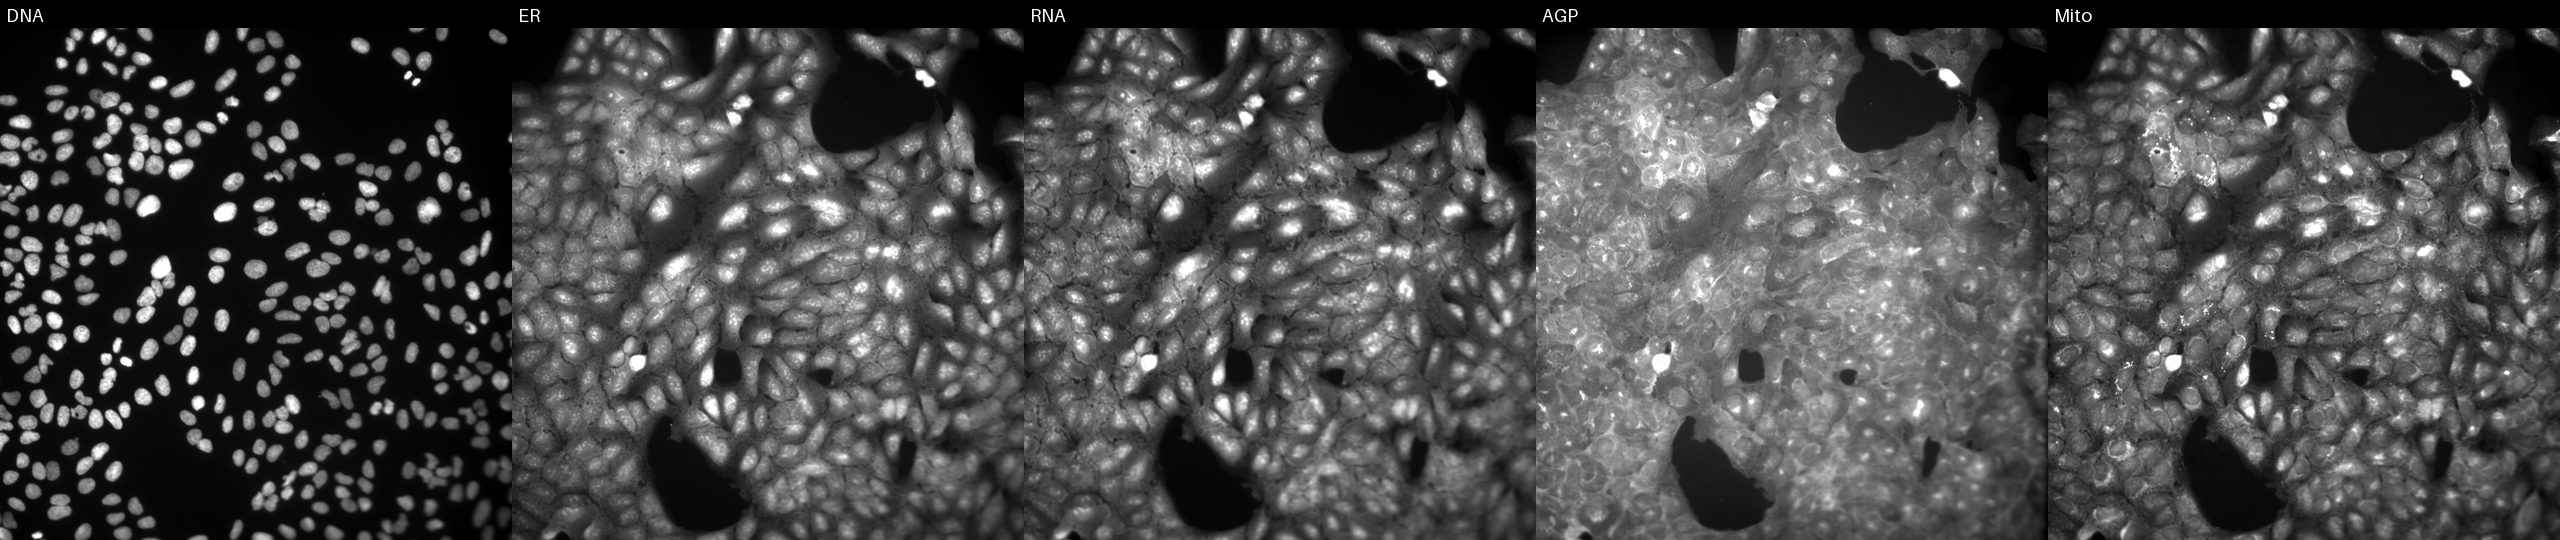
JUMP Cell Painting — COMPOUND plate. U2OS cells treated with a small-molecule compound (InChIKey GYZIJDSQMMANKN-UHFFFAOYSA-N) (JUMP id JCP2022_028648). Panels show, left to right, Hoechst 33342, concanavalin A, SYTO 14, phalloidin and WGA, MitoTracker.